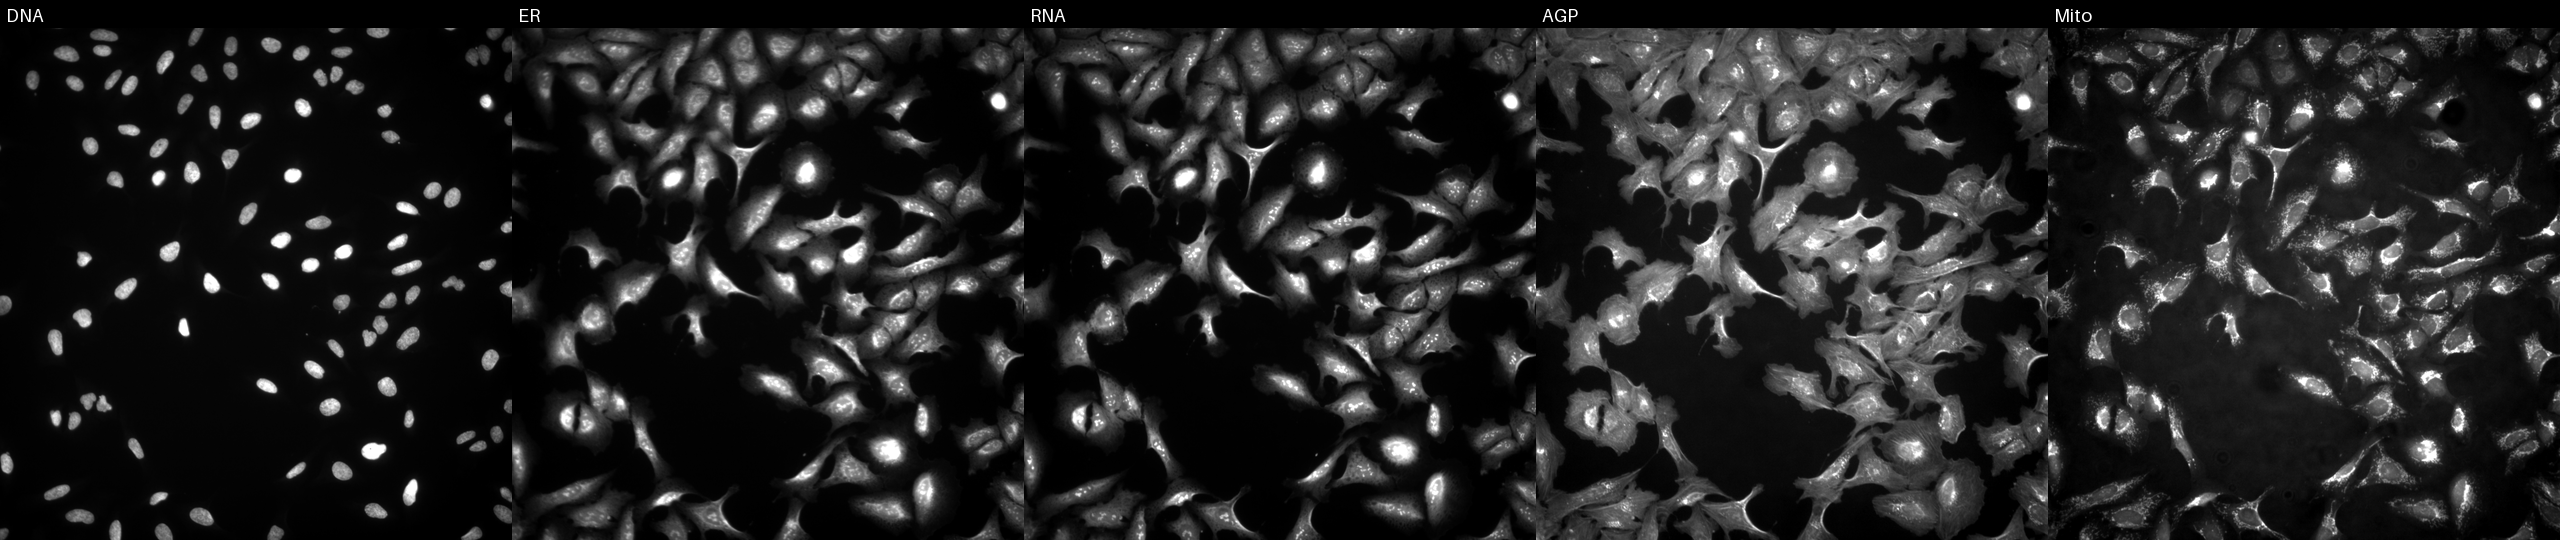
This image strip shows the five Cell Painting channels for a single field of U2OS cells transduced with an ORF construct for CGA (JUMP id JCP2022_905595). From left to right: DNA, ER, RNA, AGP, and Mito.